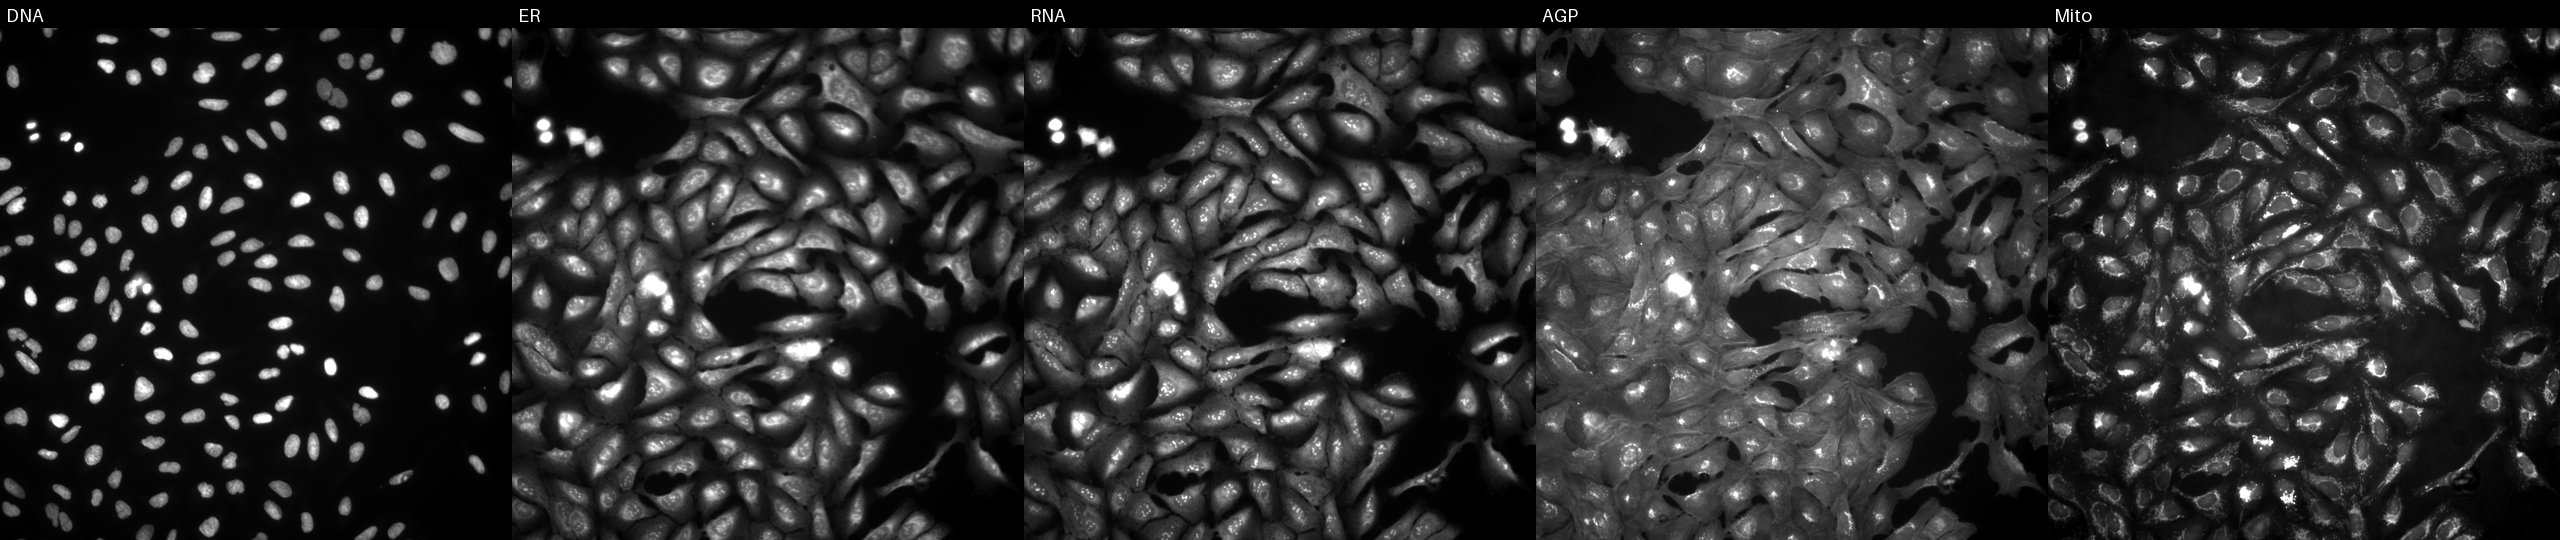
U2OS cells, Cell Painting assay, overexpressing COL4A6 via ORF transduction. Panels show, left to right, Hoechst 33342, concanavalin A, SYTO 14, phalloidin and WGA, MitoTracker. Each panel is percentile-stretched 16-bit fluorescence.